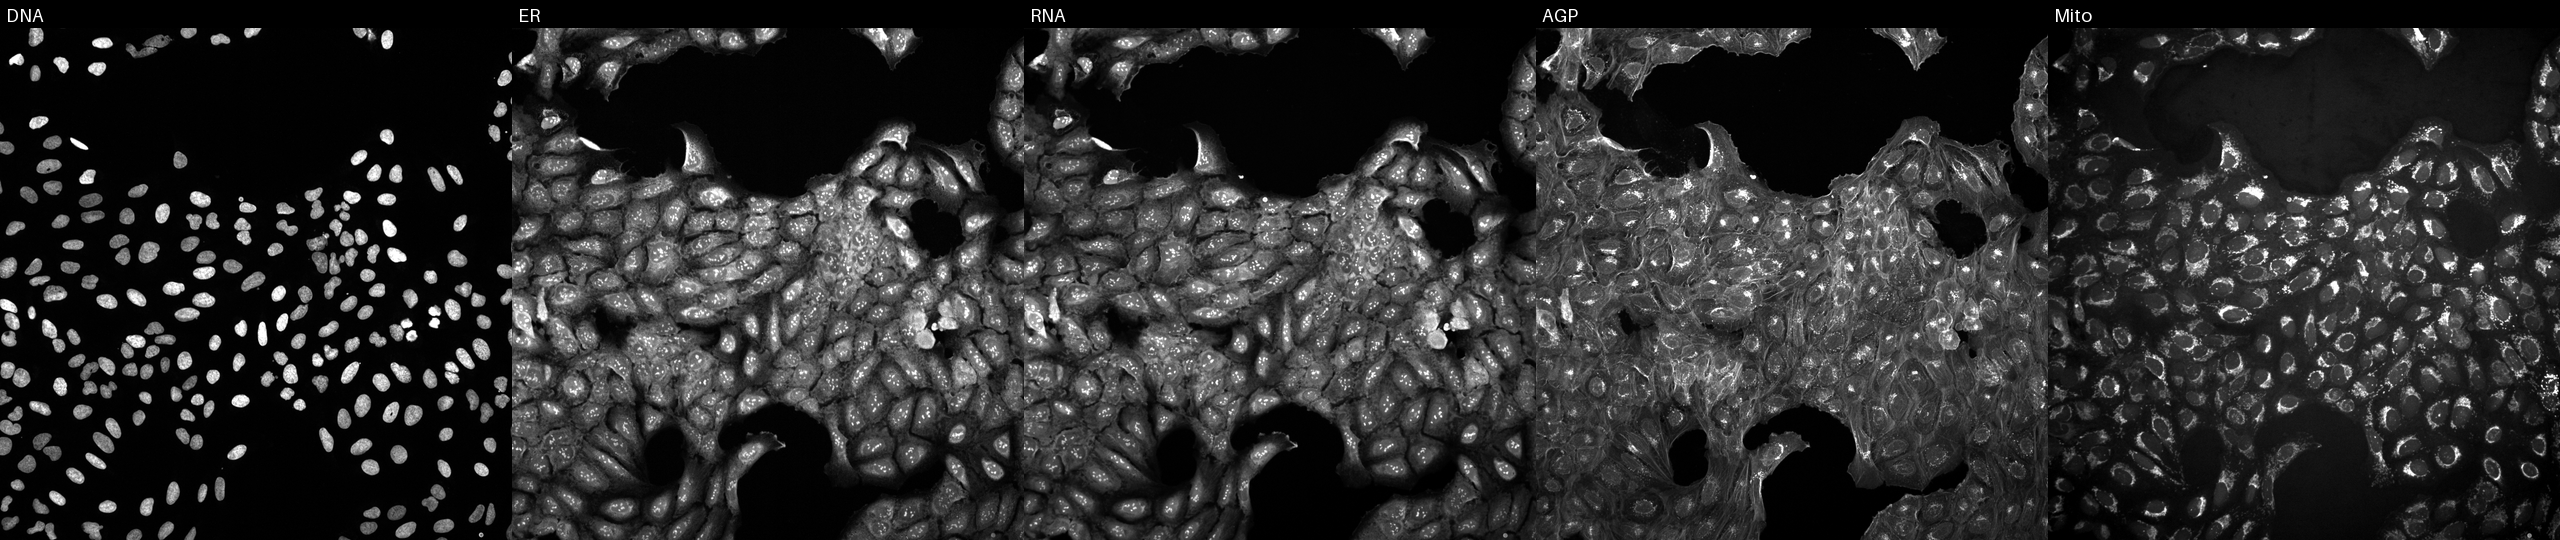
Five-channel Cell Painting image of U2OS cells untreated (empty-well control). From left to right: DNA, ER, RNA, AGP, and Mito. Source 10, plate Dest210531-152149, well K03.